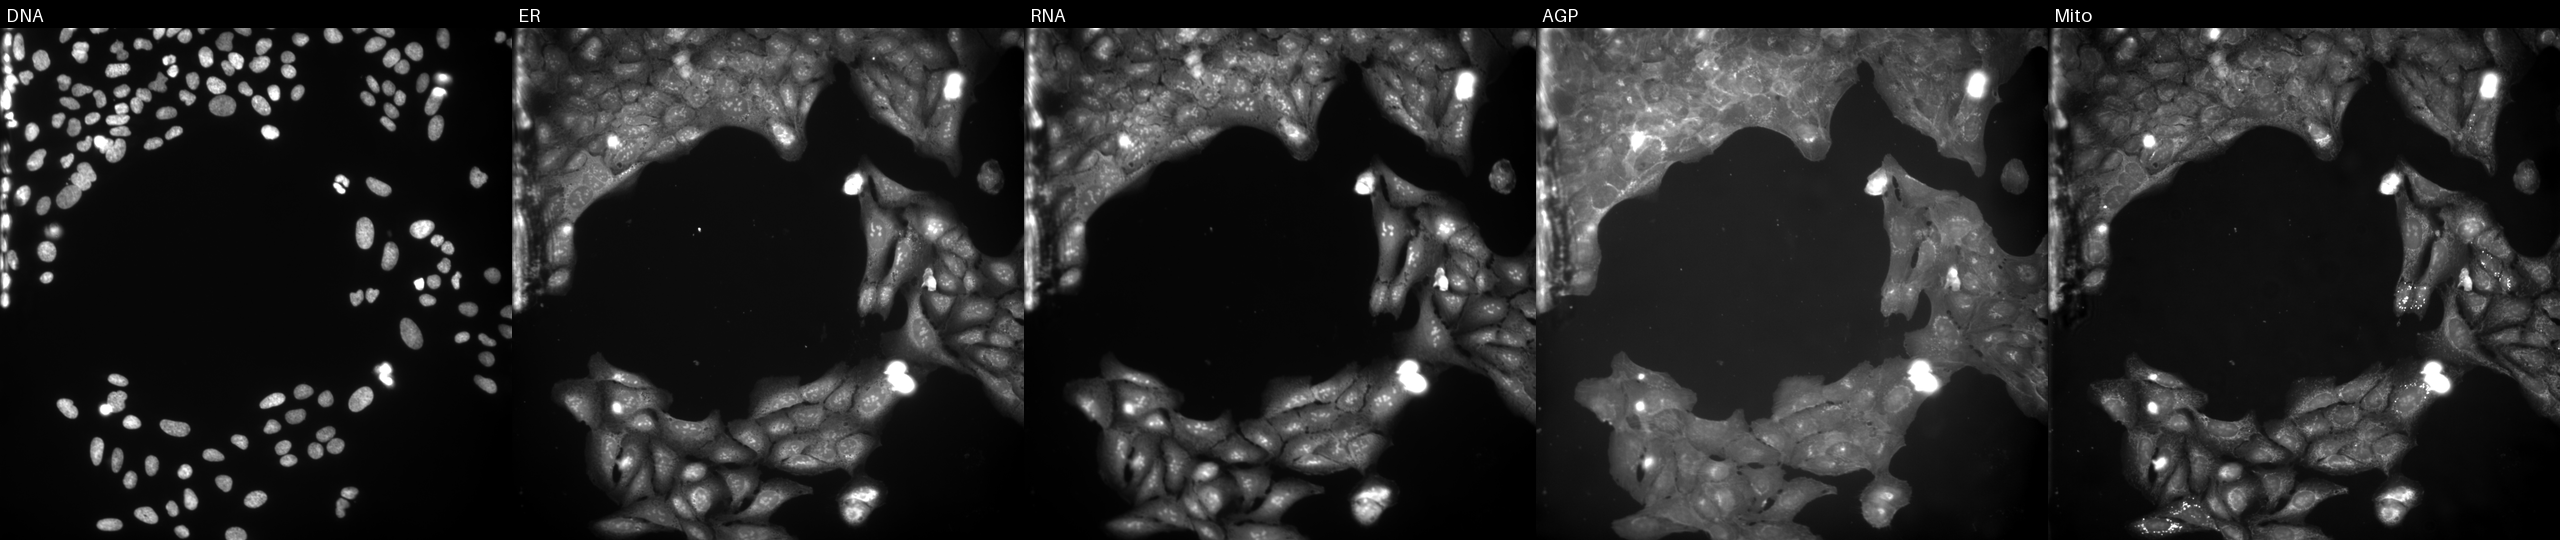
This image strip shows the five Cell Painting channels for a single field of U2OS cells exposed to a small-molecule compound (InChIKey DHAFBYZCCBTVEW-UHFFFAOYSA-N). From left to right: DNA, ER, RNA, AGP, and Mito.